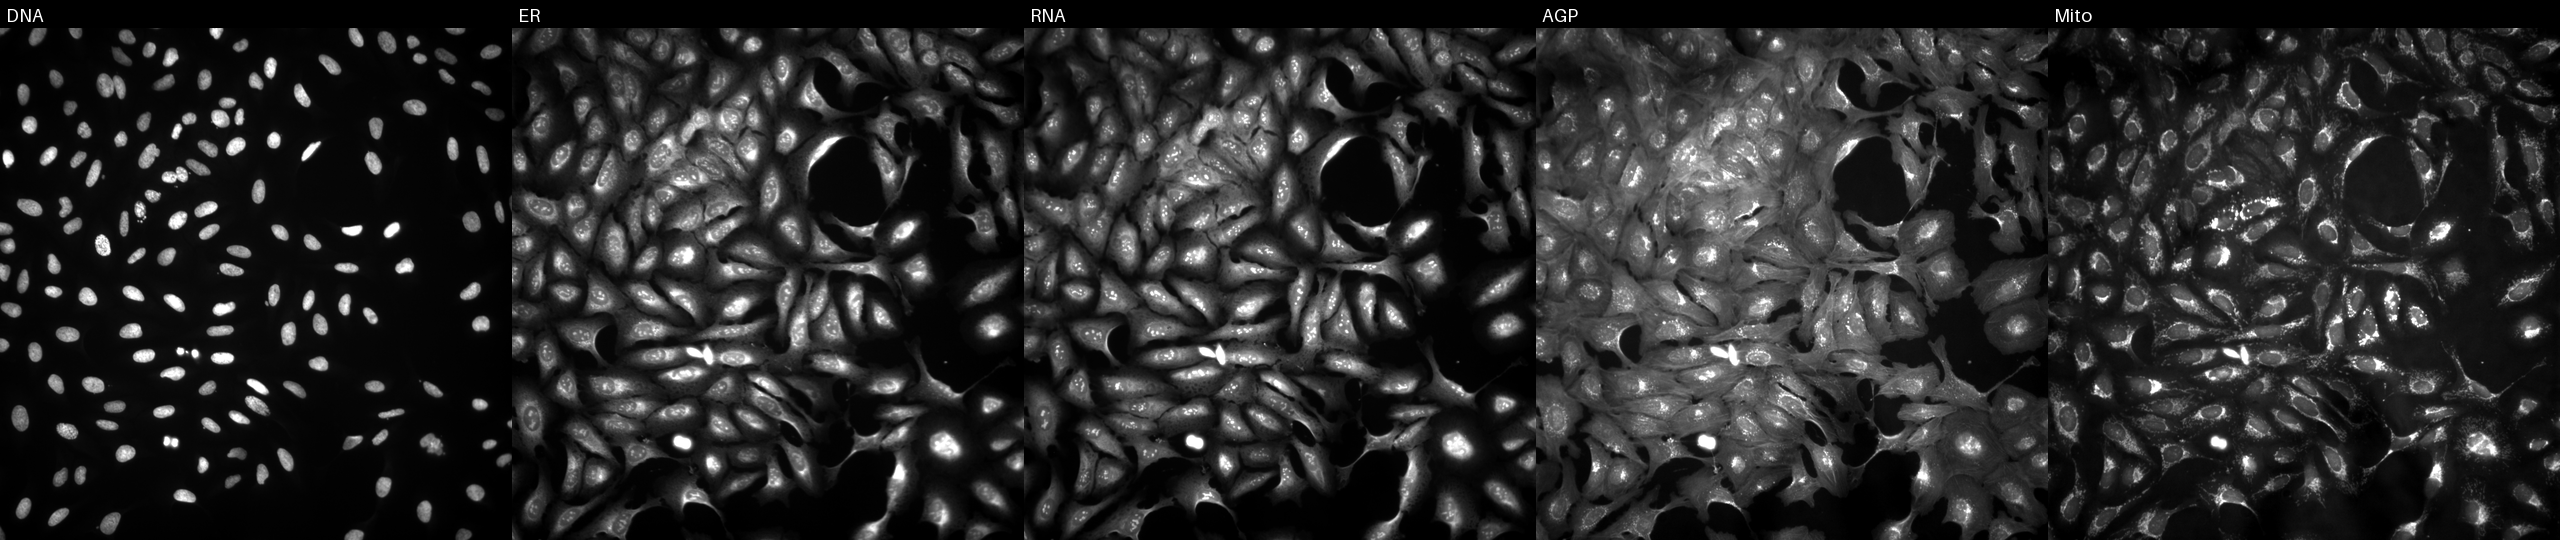
High-content fluorescence microscopy (Cell Painting). Cell line: U2OS. Perturbation: with DDX55 overexpressed (ORF) (JUMP id JCP2022_908181). Channels (left→right): Hoechst 33342, concanavalin A, SYTO 14, phalloidin and WGA, MitoTracker.